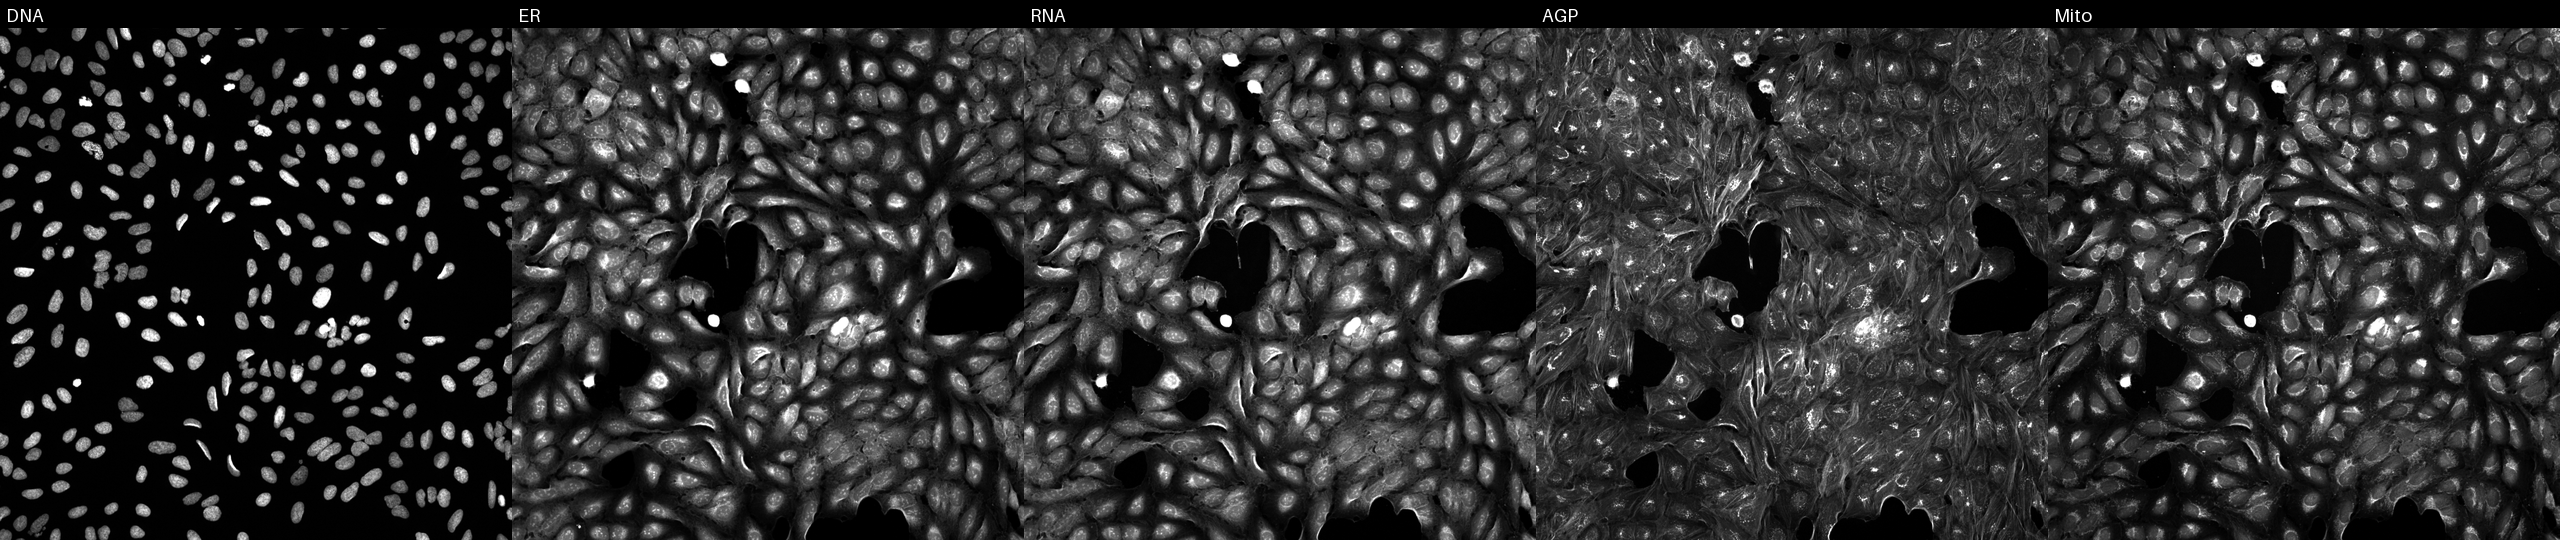
JUMP Cell Painting — COMPOUND plate. U2OS cells perturbed with a small-molecule compound (InChIKey HMEIHVLUHYYQJI-UHFFFAOYSA-N) (JUMP id JCP2022_031104). The five panels, left to right, show DNA (nuclei); ER (endoplasmic reticulum); RNA (nucleoli and cytoplasmic RNA); AGP (actin cytoskeleton, Golgi, and plasma membrane); Mito (mitochondria).